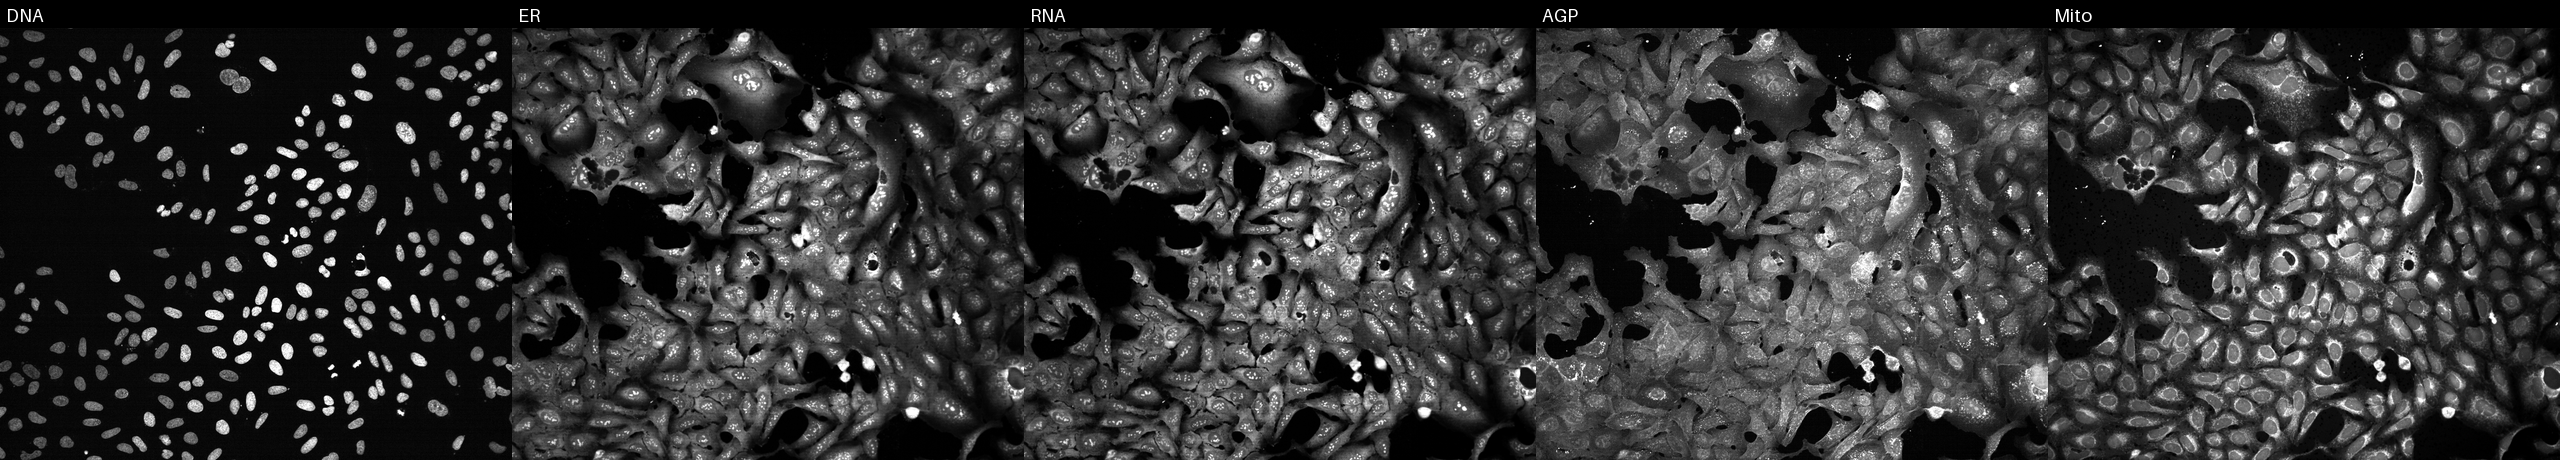
U2OS cells, Cell Painting assay, CRISPR-edited to disrupt FGF1 (JUMP id JCP2022_802375). The five panels, left to right, show DNA (nuclei); ER (endoplasmic reticulum); RNA (nucleoli and cytoplasmic RNA); AGP (actin cytoskeleton, Golgi, and plasma membrane); Mito (mitochondria). Each panel is percentile-stretched 16-bit fluorescence.